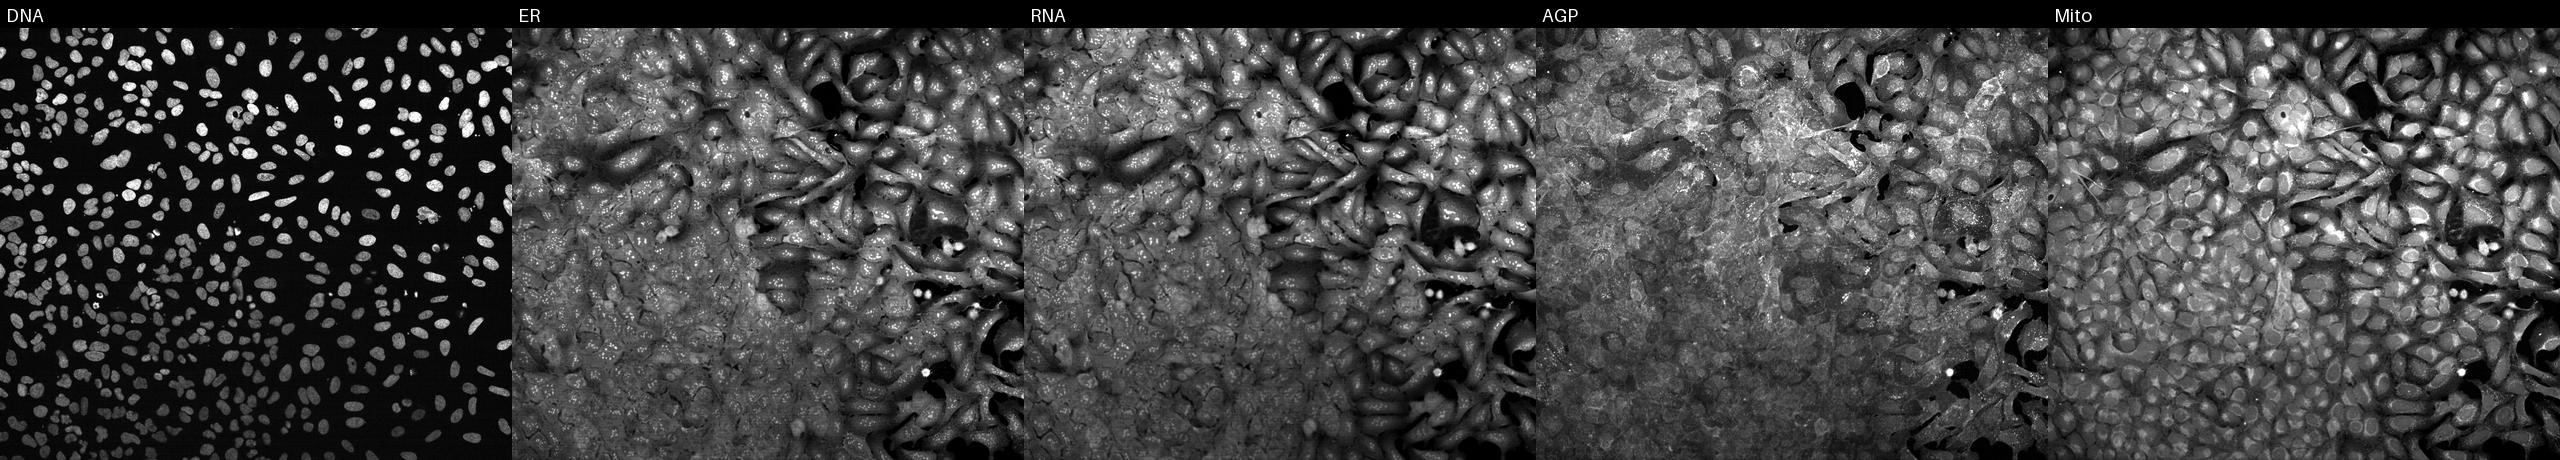
This image strip shows the five Cell Painting channels for a single field of U2OS cells CRISPR-edited to disrupt PRDX1 (JUMP id JCP2022_805498). Panels show, left to right, DNA, ER, RNA, AGP, and Mito.